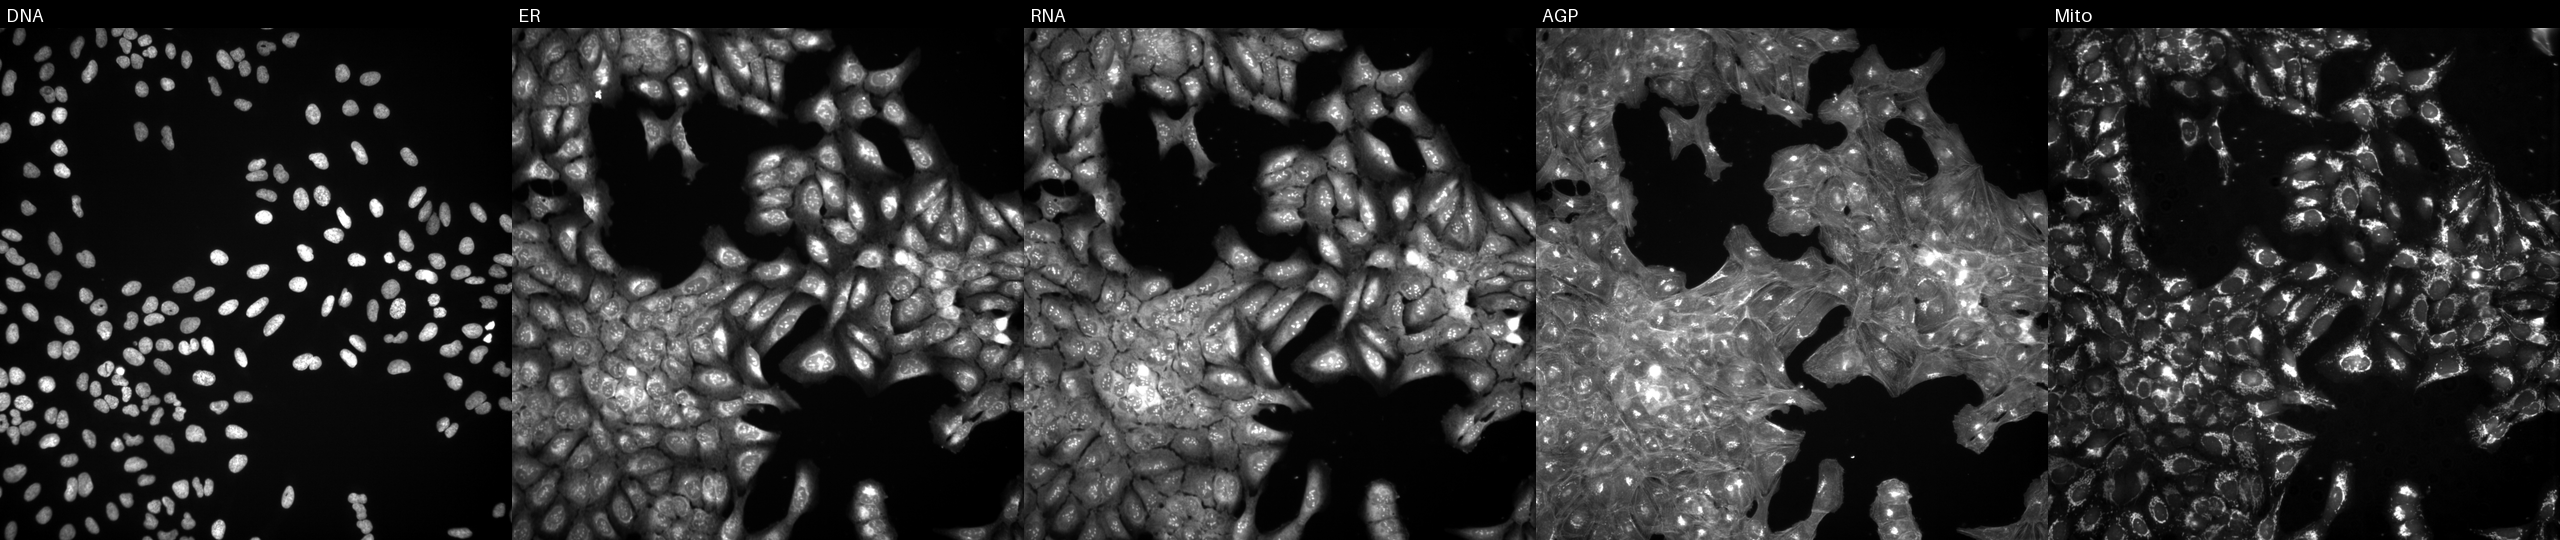
U2OS cells, Cell Painting assay, exposed to a small-molecule compound [SMILES: O=C(COc1ccccc1[N+](=O)[O-])N=c1[nH]ccs1]. Panels show, left to right, DNA, ER, RNA, AGP, and Mito. Each panel is percentile-stretched 16-bit fluorescence. Source 3, plate BR5867a3, well H20.